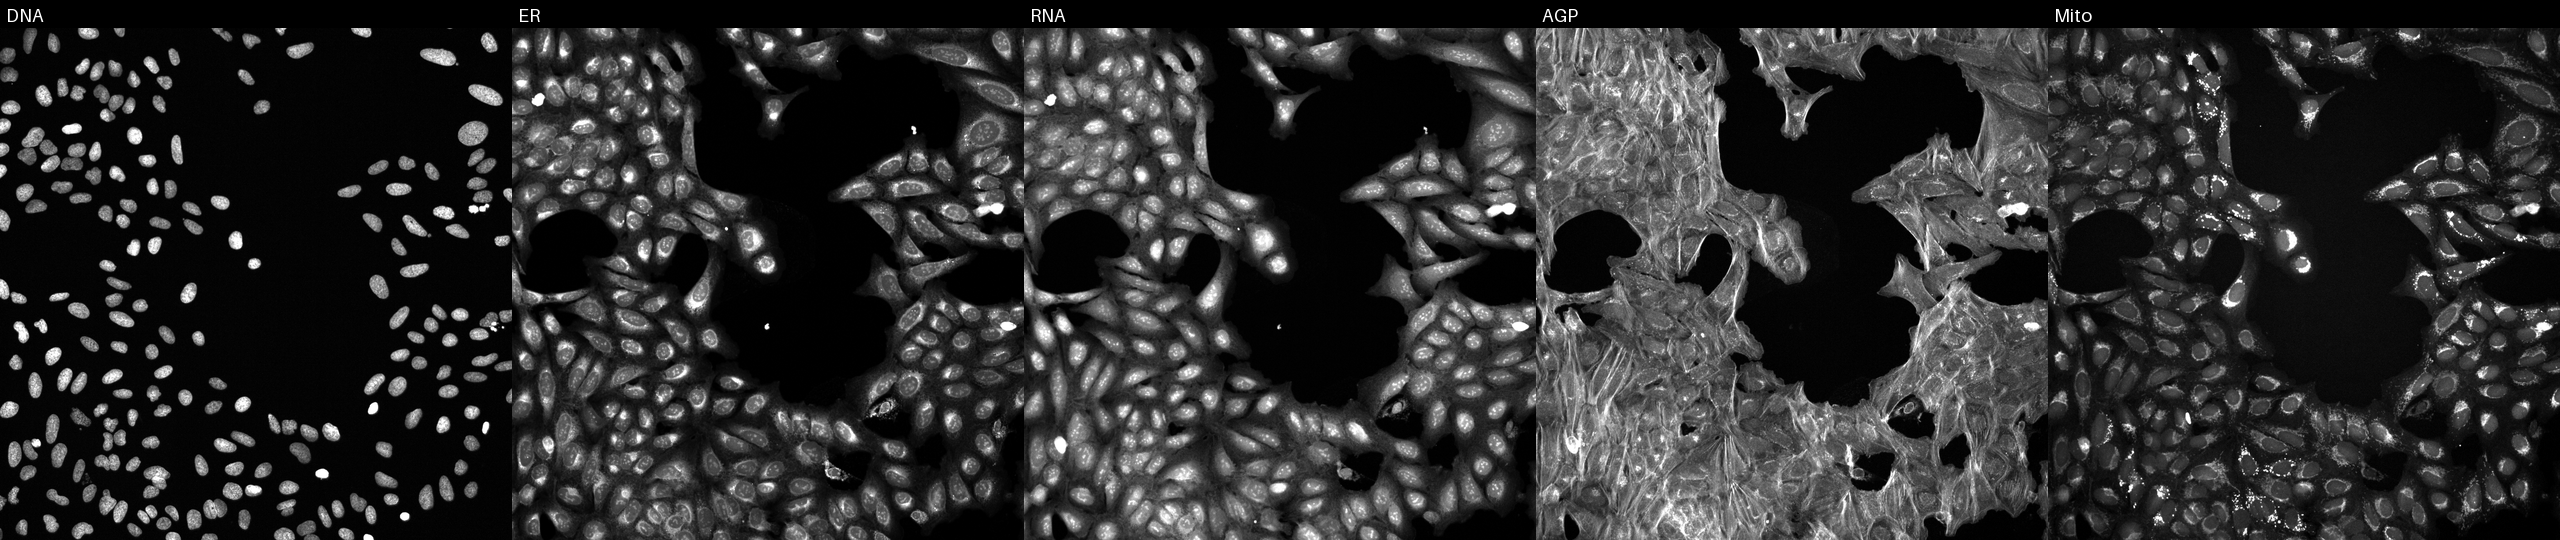
JUMP Cell Painting — TARGET2 plate. U2OS cells perturbed with a small-molecule compound (InChIKey FQUAFMNPXPXOJE-UHFFFAOYSA-N) (JUMP id JCP2022_022359). The five panels, left to right, show DNA, ER, RNA, AGP, and Mito. Source 6, plate 110000294901, well I04.